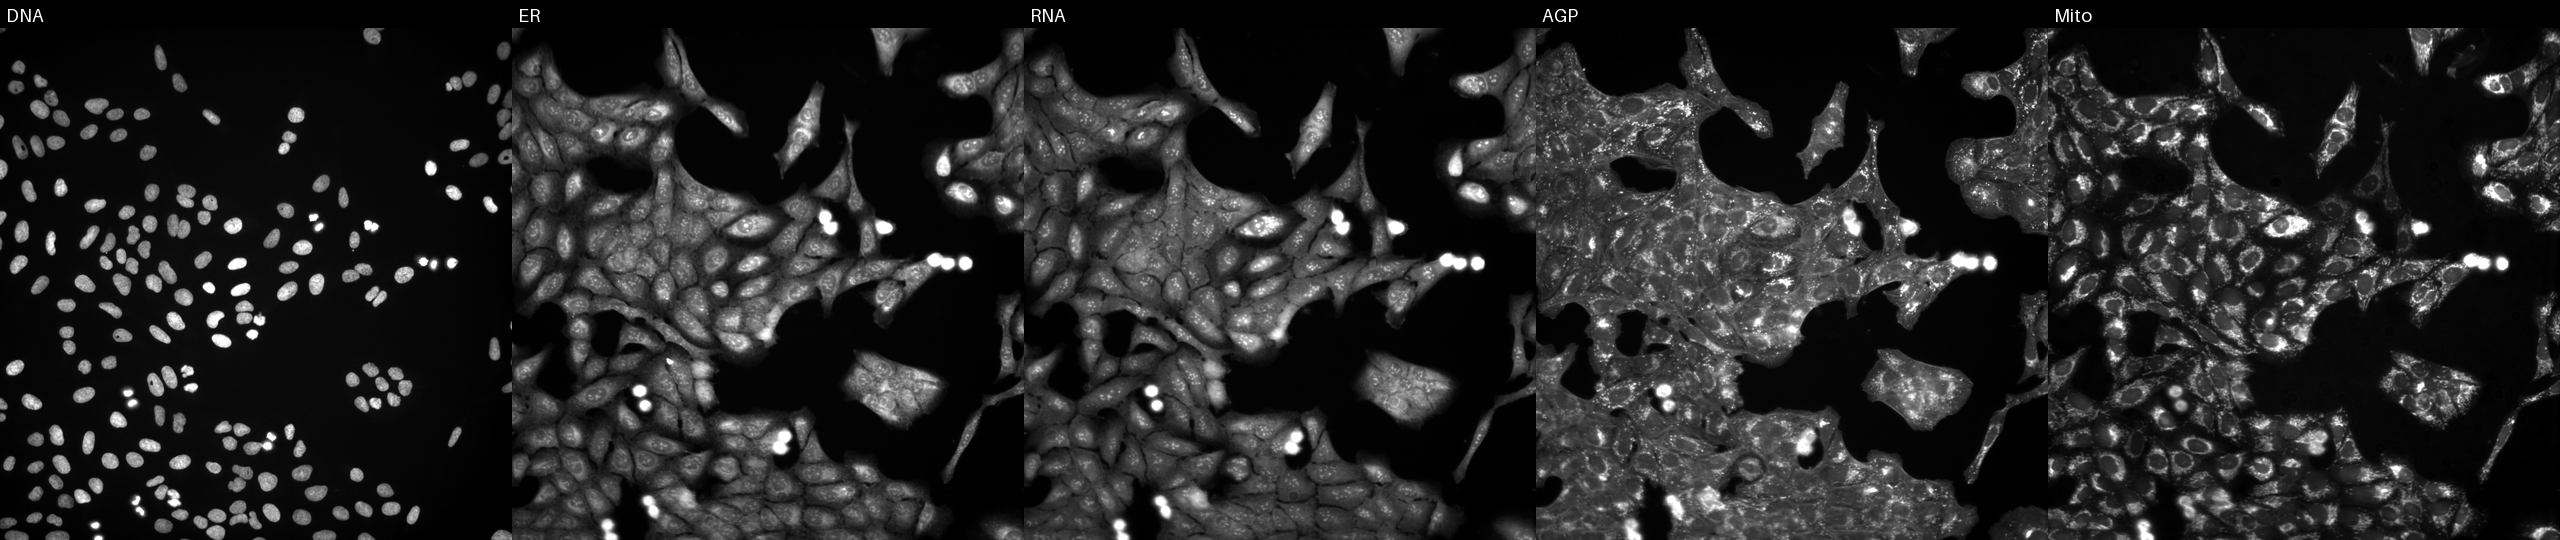
This image strip shows the five Cell Painting channels for a single field of U2OS cells perturbed with a small-molecule compound (InChIKey CYYNMPPFEJPBJD-UHFFFAOYSA-N) (JUMP id JCP2022_014367). Channels (left→right): Hoechst 33342, concanavalin A, SYTO 14, phalloidin and WGA, MitoTracker. Source 3, plate JCPQC051, well A09.